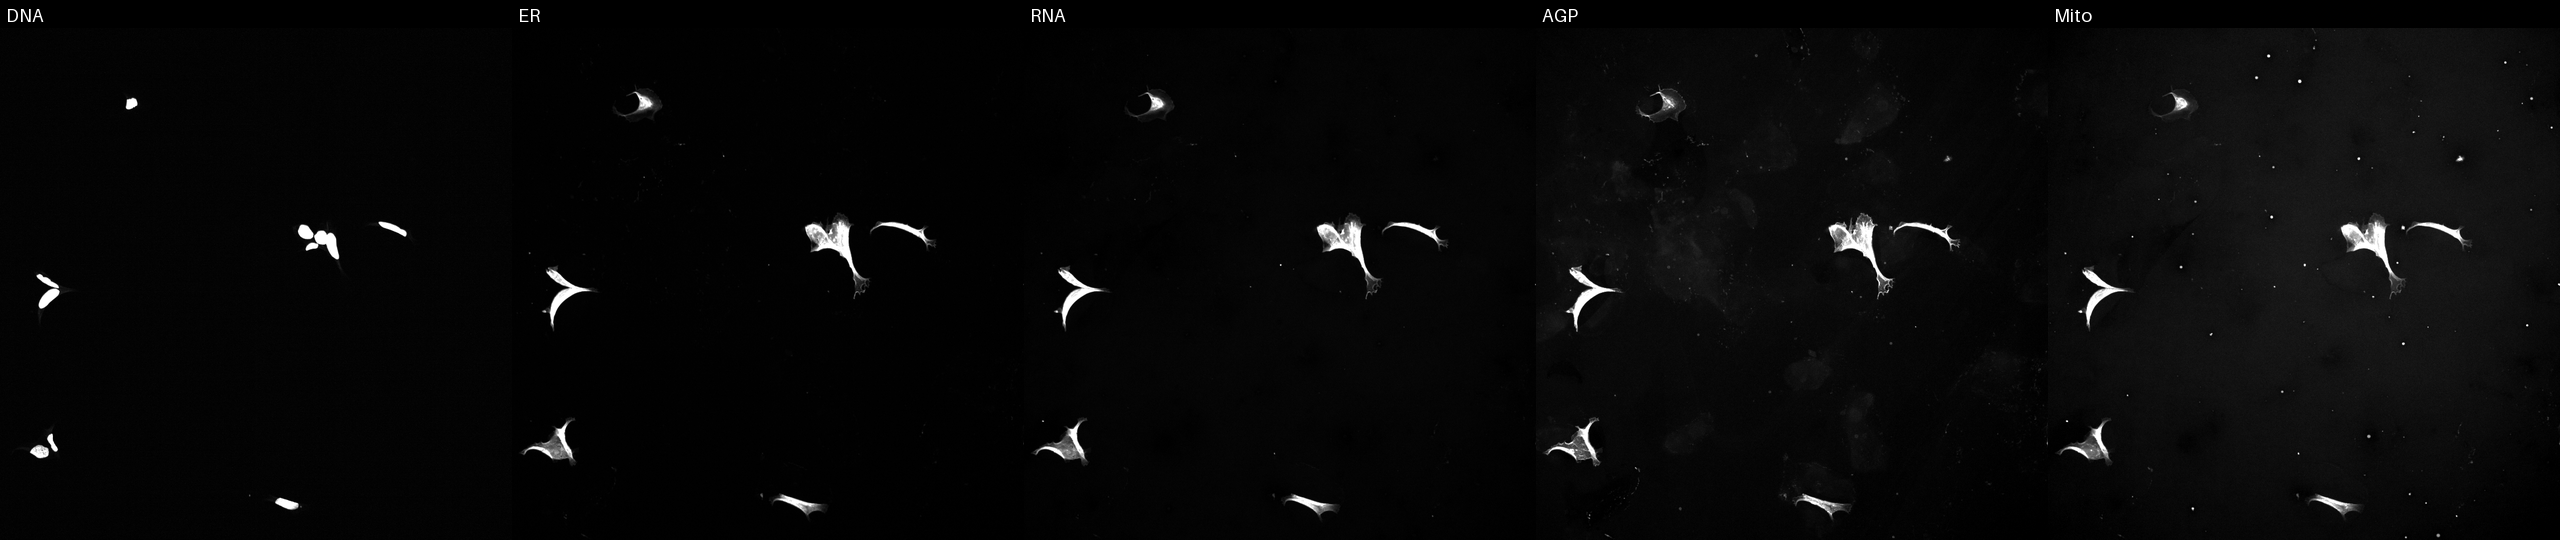
JUMP Cell Painting — TARGET2 plate. U2OS cells perturbed with a small-molecule compound. Panels show, left to right, Hoechst 33342, concanavalin A, SYTO 14, phalloidin and WGA, MitoTracker.